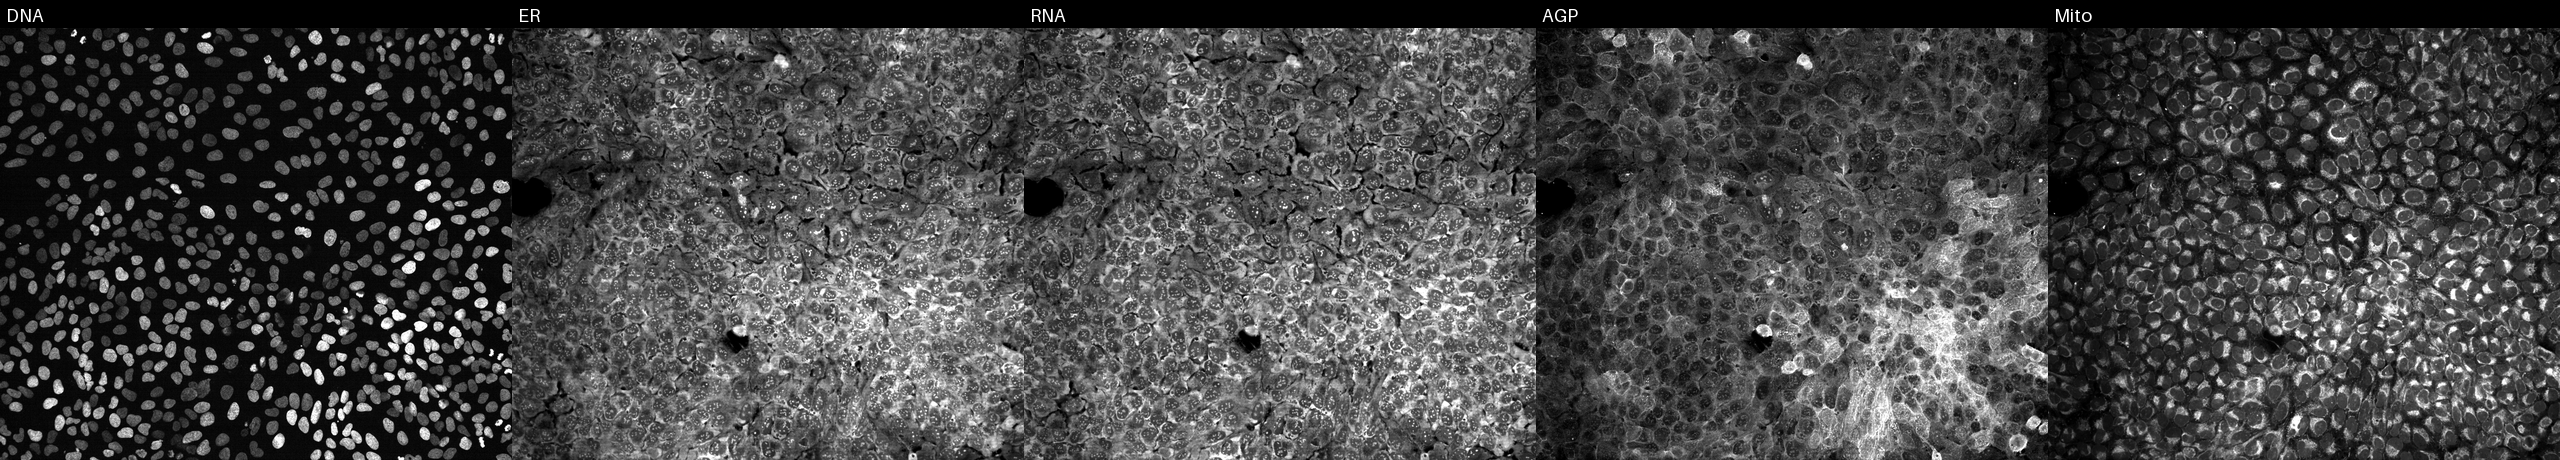
High-content fluorescence microscopy (Cell Painting). Cell line: U2OS. Perturbation: exposed to the positive-control compound dexamethasone (JUMP id JCP2022_025848). Channels (left→right): DNA, ER, RNA, AGP, and Mito. Source 13, plate CP-CC9-R4-03, well C01.